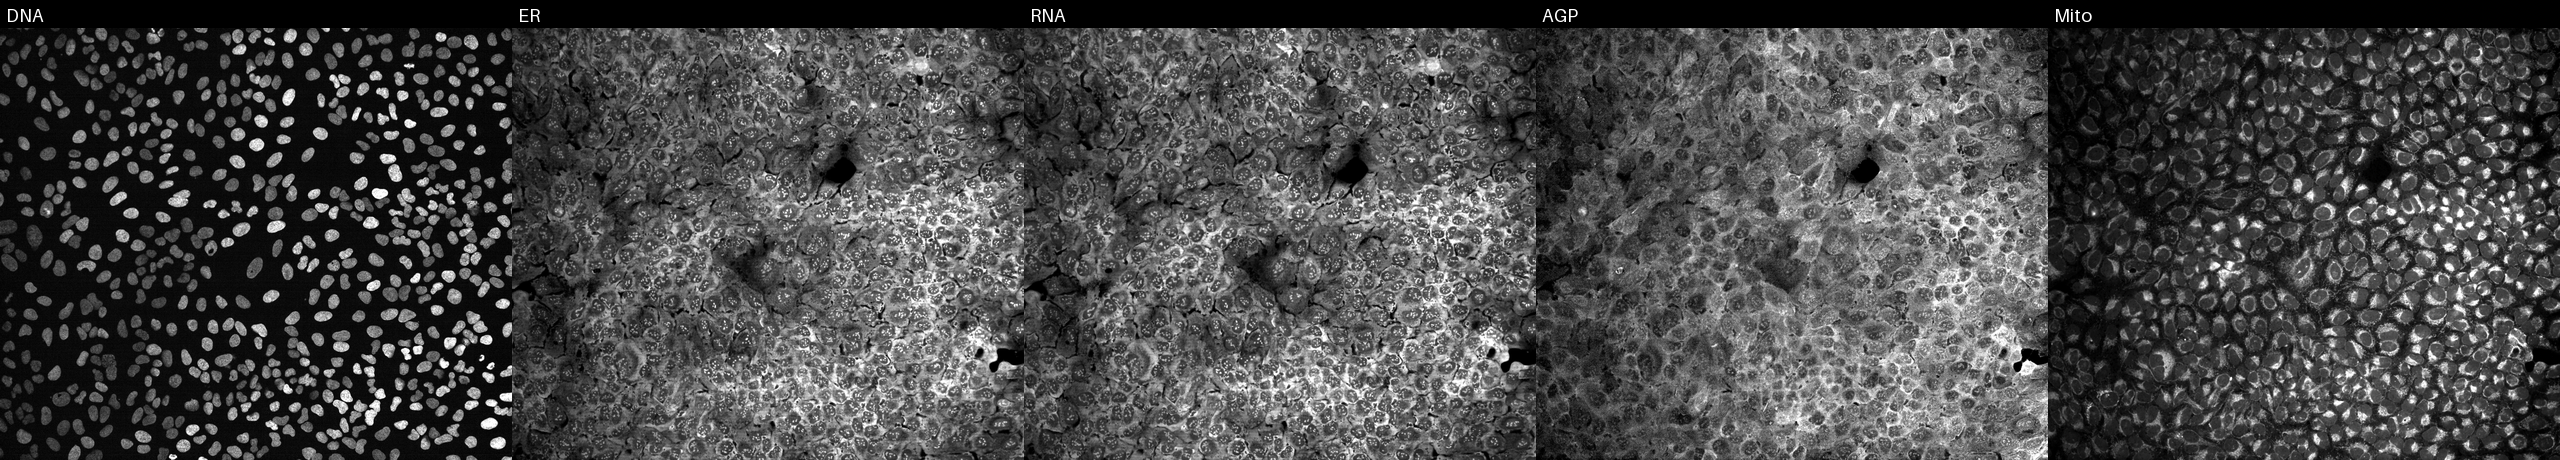
Five-channel Cell Painting image of U2OS cells exposed to the positive-control compound quinidine (JUMP id JCP2022_050797). Channels (left→right): Hoechst 33342, concanavalin A, SYTO 14, phalloidin and WGA, MitoTracker.